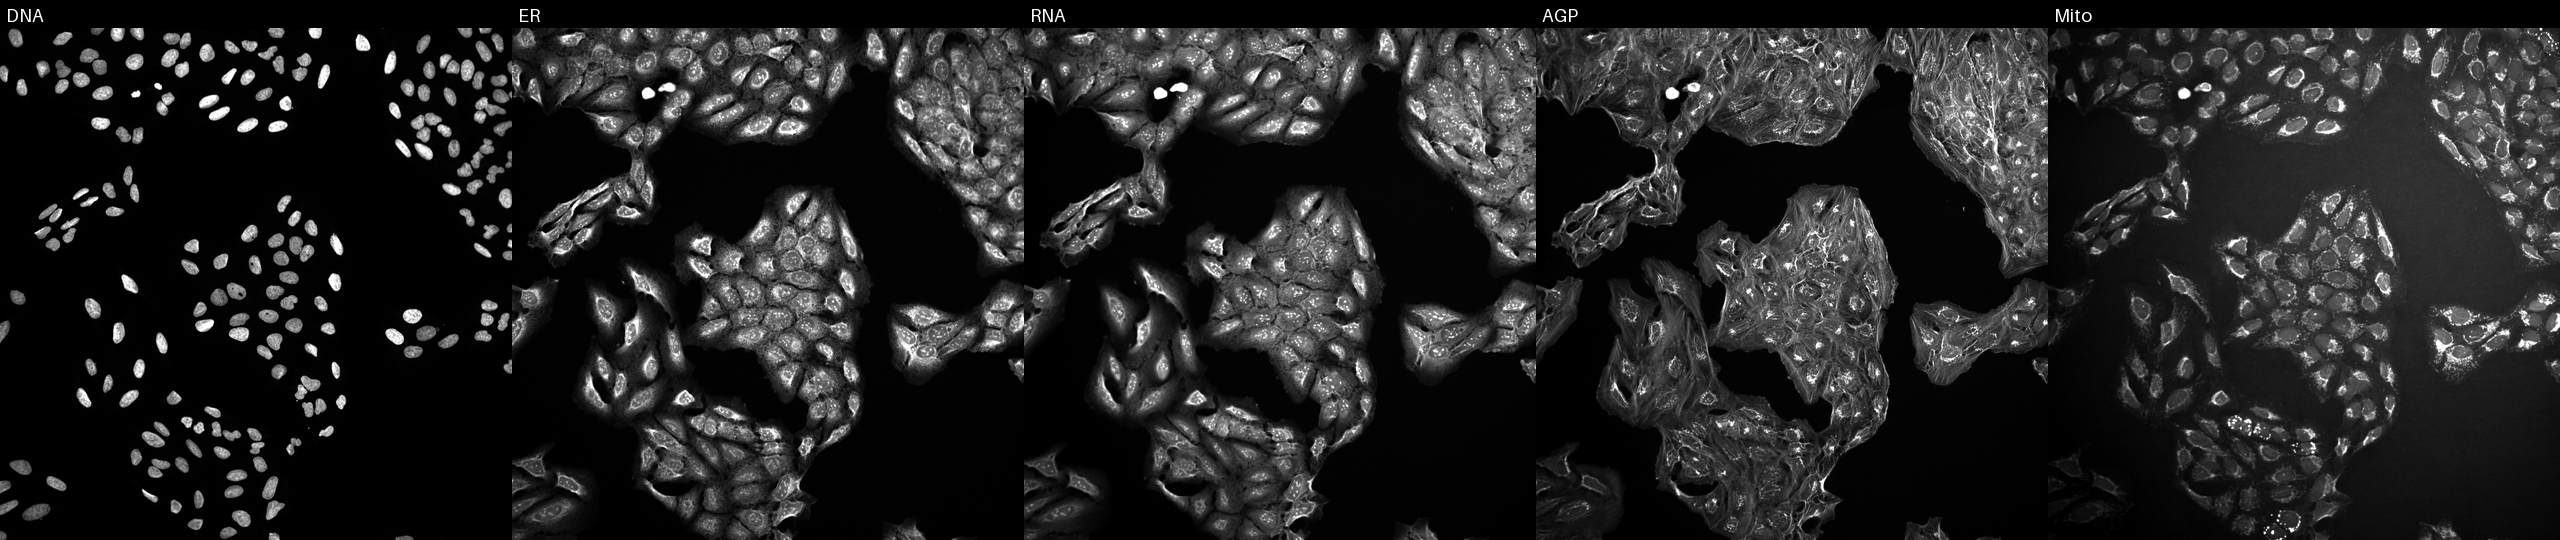
Panels show, left to right, Hoechst 33342, concanavalin A, SYTO 14, phalloidin and WGA, MitoTracker. U2OS osteosarcoma cells exposed to a small-molecule compound (InChIKey SGRNAKIWJDPEEI-UHFFFAOYSA-N) (JUMP id JCP2022_083097). Cell Painting assay, JUMP-CP dataset. Source 10, plate Dest210531-152324, well D19.